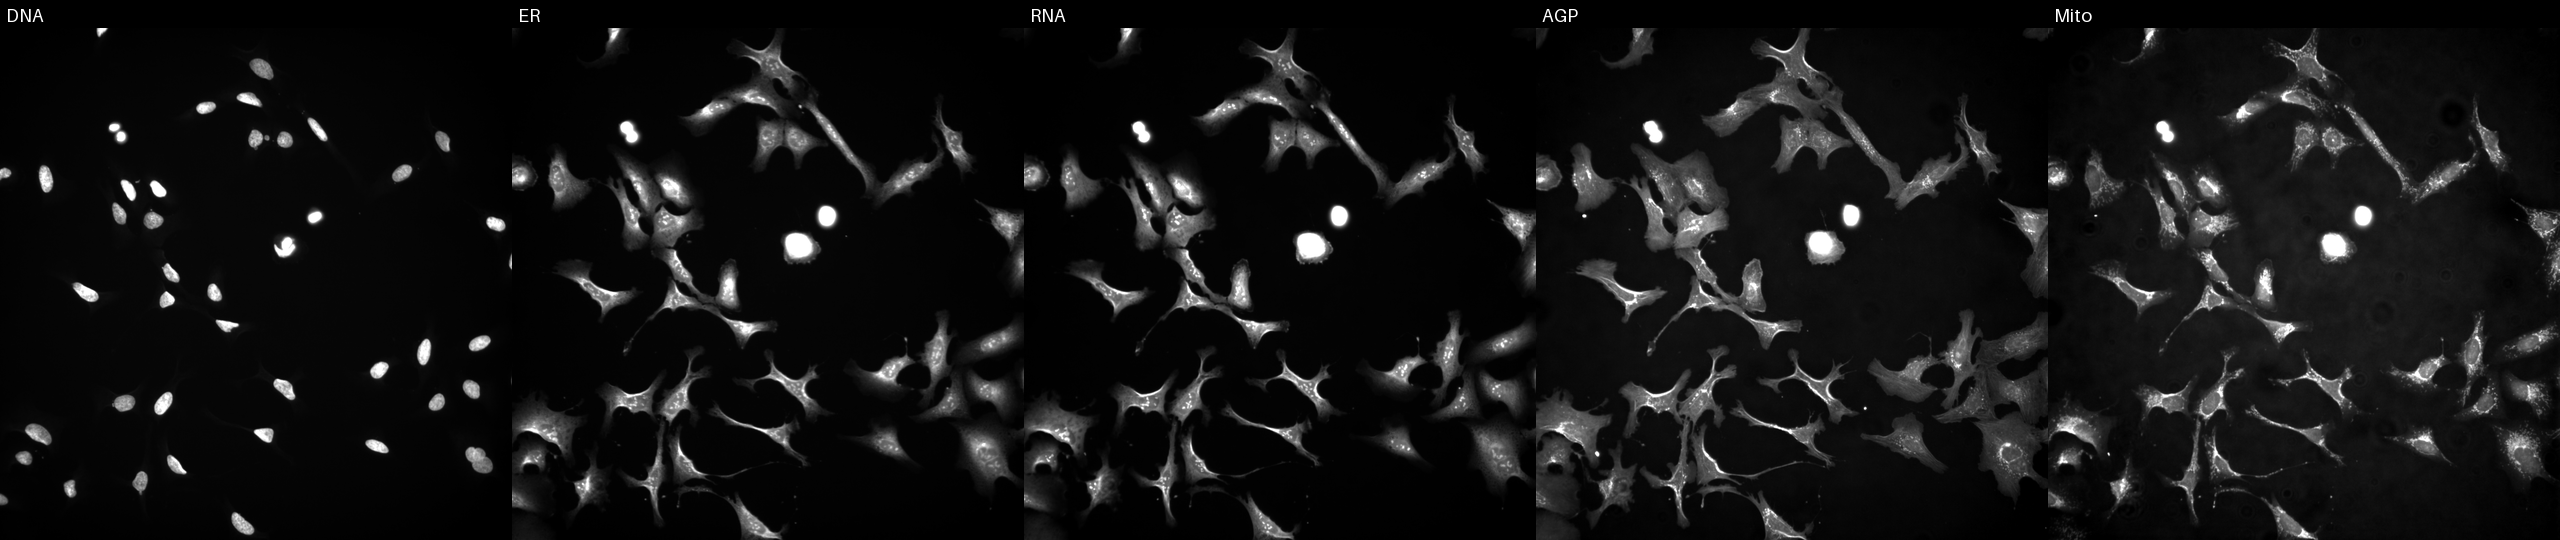
The five panels, left to right, show DNA (nuclei); ER (endoplasmic reticulum); RNA (nucleoli and cytoplasmic RNA); AGP (actin cytoskeleton, Golgi, and plasma membrane); Mito (mitochondria). U2OS osteosarcoma cells with NEK7 overexpressed (ORF). Cell Painting assay, JUMP-CP dataset.